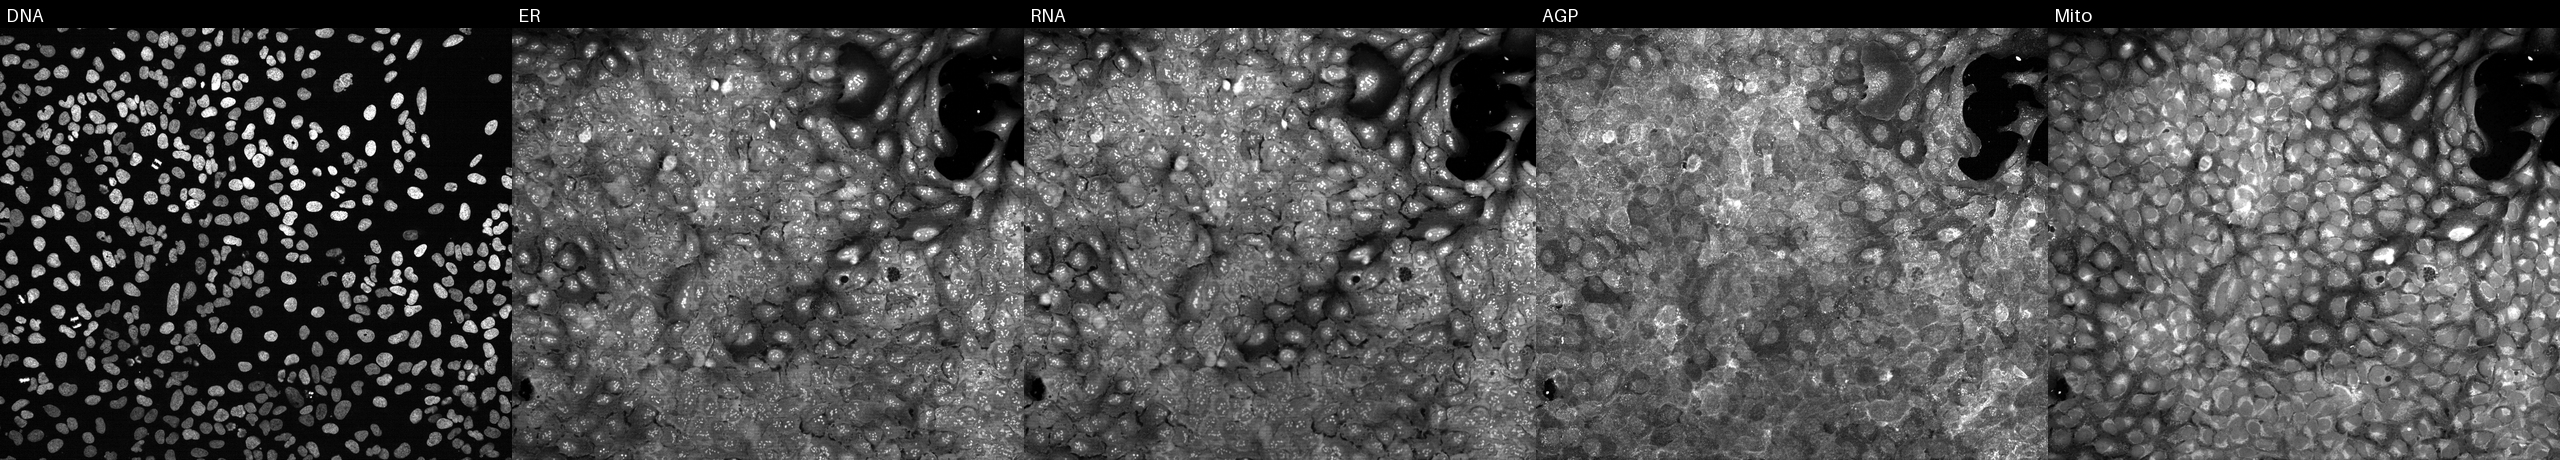
JUMP Cell Painting — CRISPR plate. U2OS cells with TNFRSF19 knocked out by CRISPR. Panels show, left to right, DNA, ER, RNA, AGP, and Mito.